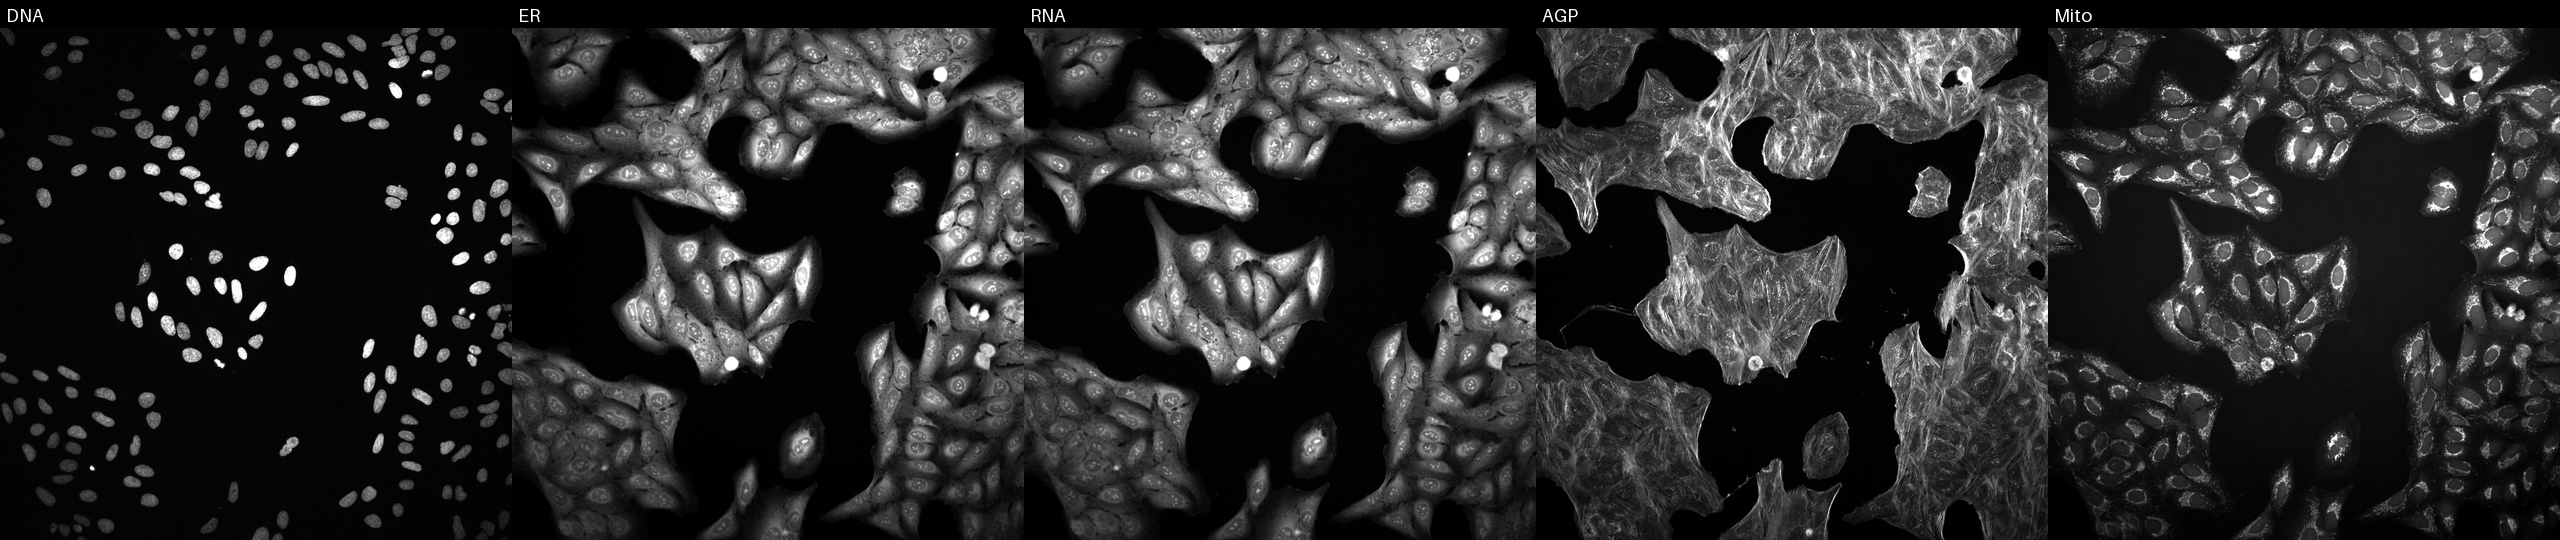
Five-channel Cell Painting image of U2OS cells treated with a small-molecule compound (JUMP id JCP2022_015955). Channels (left→right): DNA (nuclei); ER (endoplasmic reticulum); RNA (nucleoli and cytoplasmic RNA); AGP (actin cytoskeleton, Golgi, and plasma membrane); Mito (mitochondria).